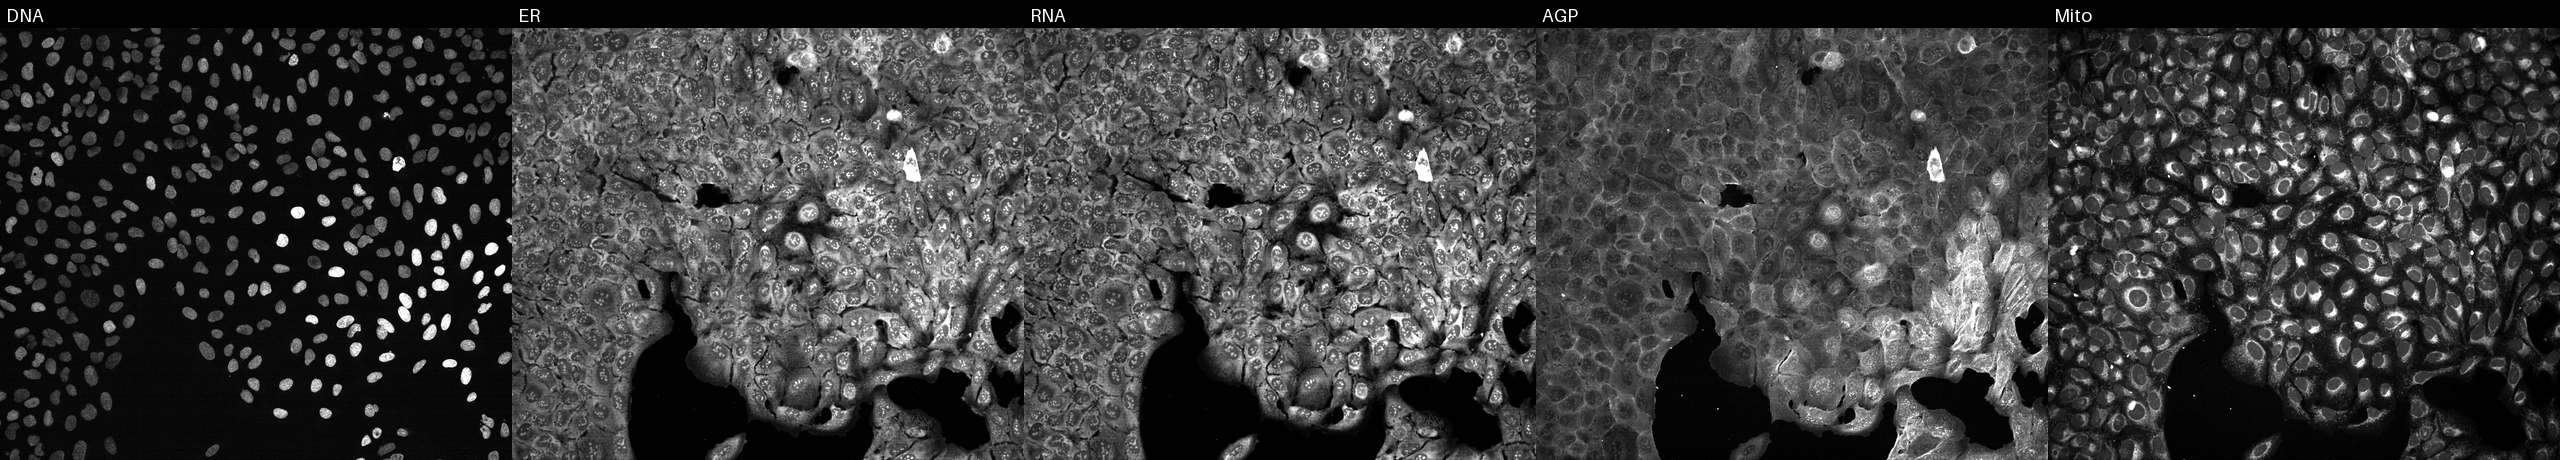
JUMP Cell Painting — CRISPR plate. U2OS cells CRISPR-edited to disrupt SLC24A2 (JUMP id JCP2022_806435). Panels show, left to right, Hoechst 33342, concanavalin A, SYTO 14, phalloidin and WGA, MitoTracker.